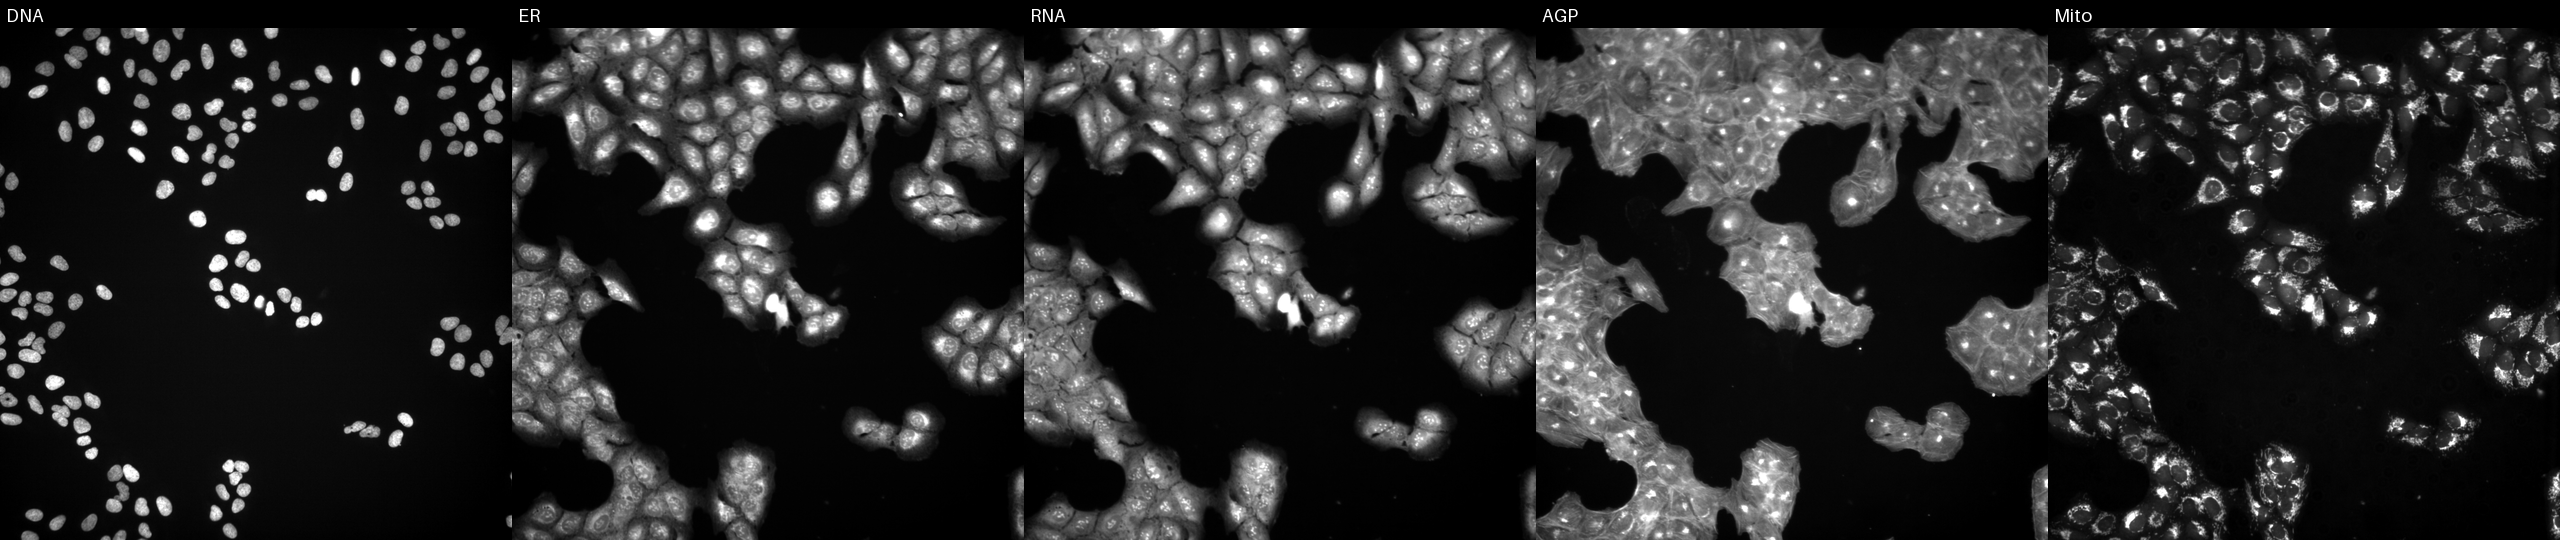
High-content fluorescence microscopy (Cell Painting). Cell line: U2OS. Perturbation: exposed to a small-molecule compound (InChIKey VUIRVWPJNKZOSS-UHFFFAOYSA-N) [SMILES: Cc1c[nH]c(-c2ccccc2C(C)C)nc1=NCc1ccc(-n2ccnn2)cc1] (JUMP id JCP2022_096342). From left to right: DNA, ER, RNA, AGP, and Mito.